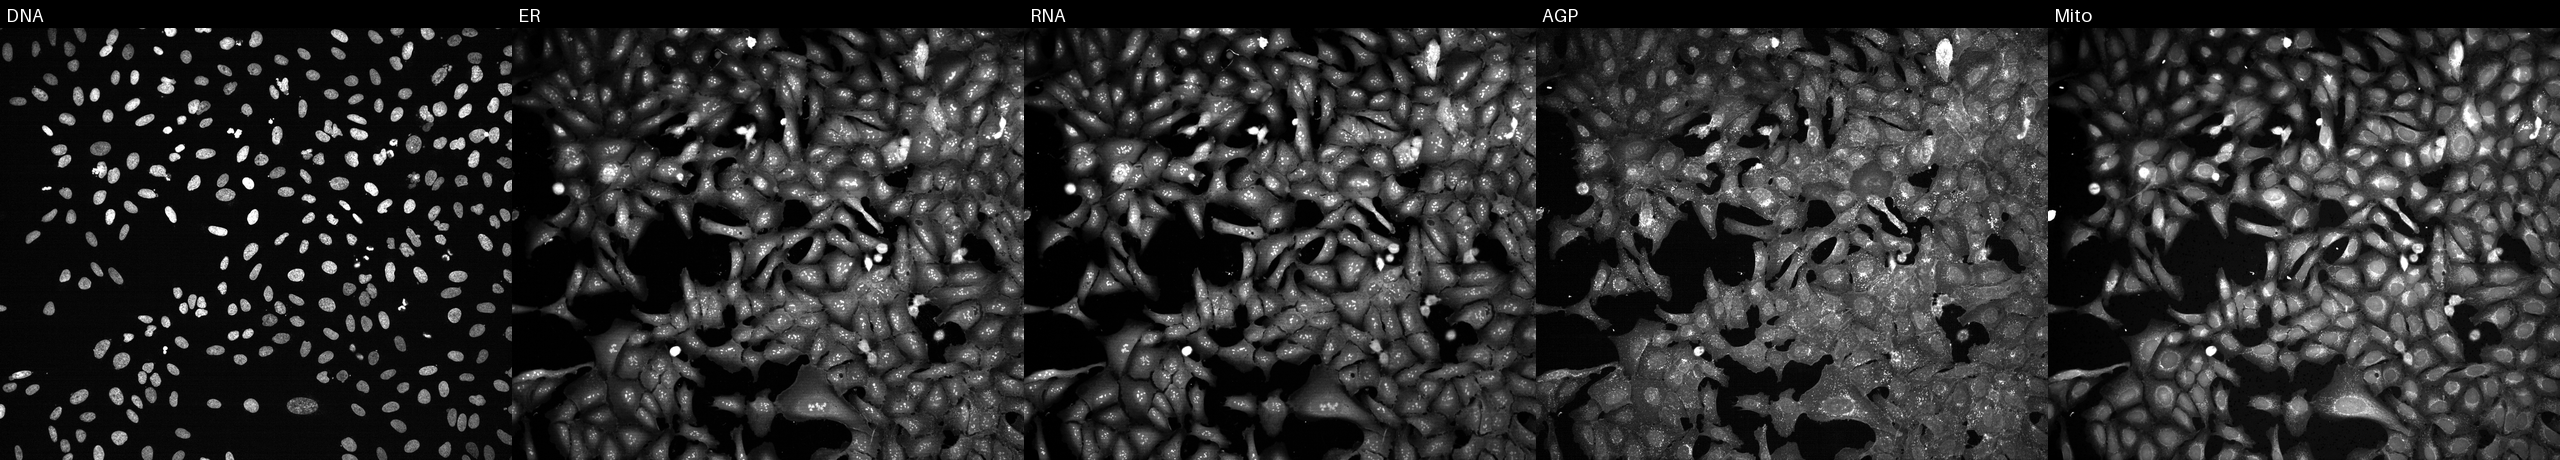
The five panels, left to right, show DNA, ER, RNA, AGP, and Mito. U2OS osteosarcoma cells with RHEB knocked out by CRISPR (JUMP id JCP2022_805949). Cell Painting assay, JUMP-CP dataset. Source 13, plate CP-CC9-R1-01, well H18.